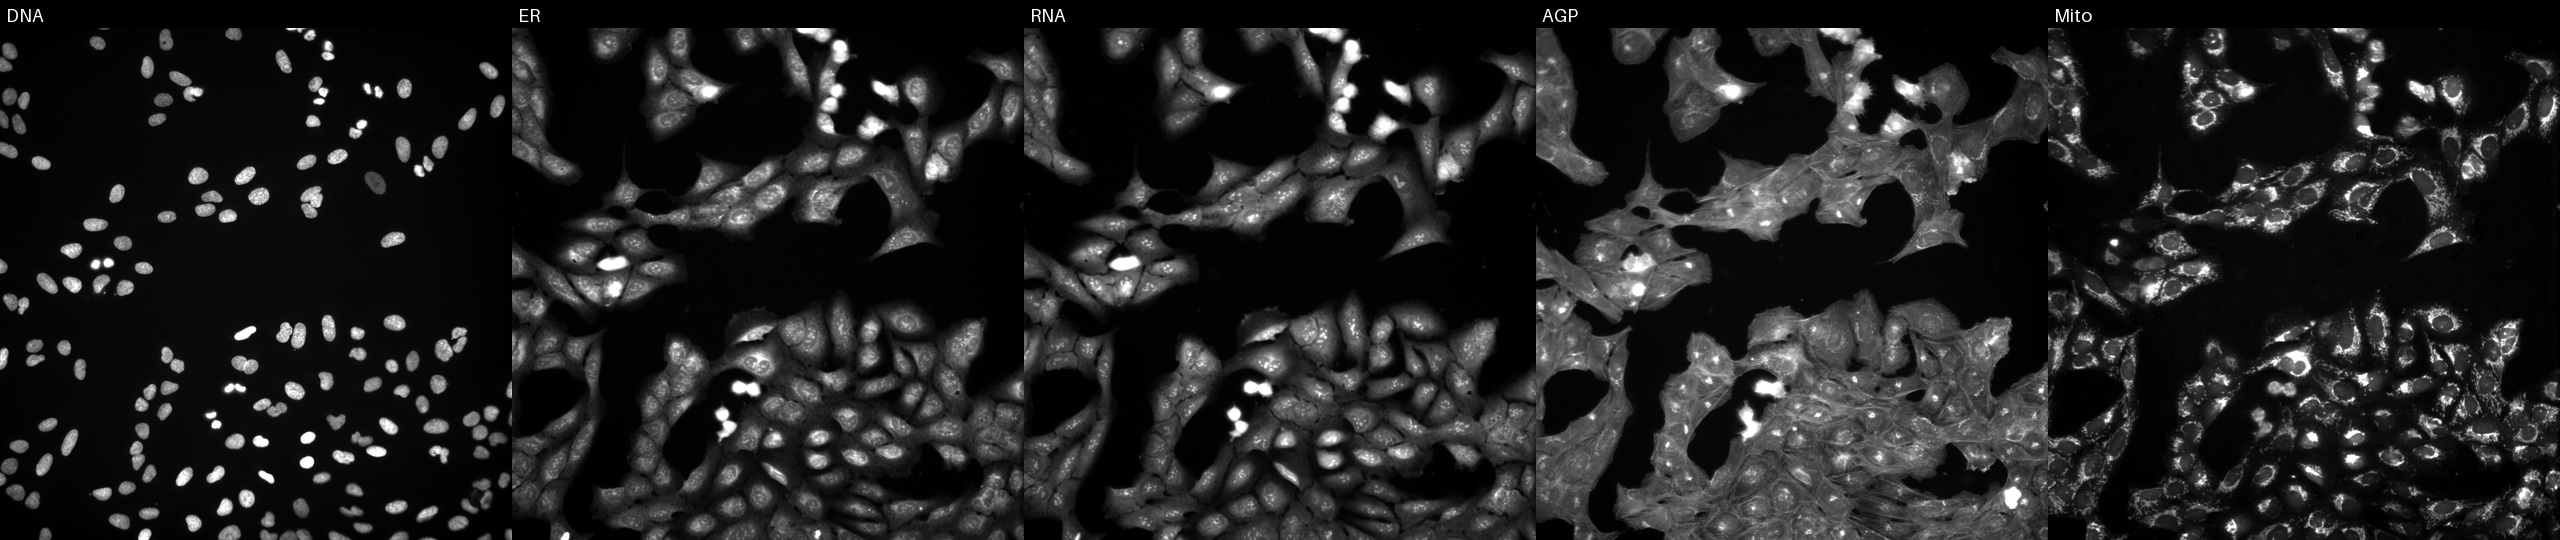
High-content fluorescence microscopy (Cell Painting). Cell line: U2OS. Perturbation: perturbed with a small-molecule compound (InChIKey FQUAFMNPXPXOJE-UHFFFAOYSA-N). The five panels, left to right, show DNA (nuclei); ER (endoplasmic reticulum); RNA (nucleoli and cytoplasmic RNA); AGP (actin cytoskeleton, Golgi, and plasma membrane); Mito (mitochondria).